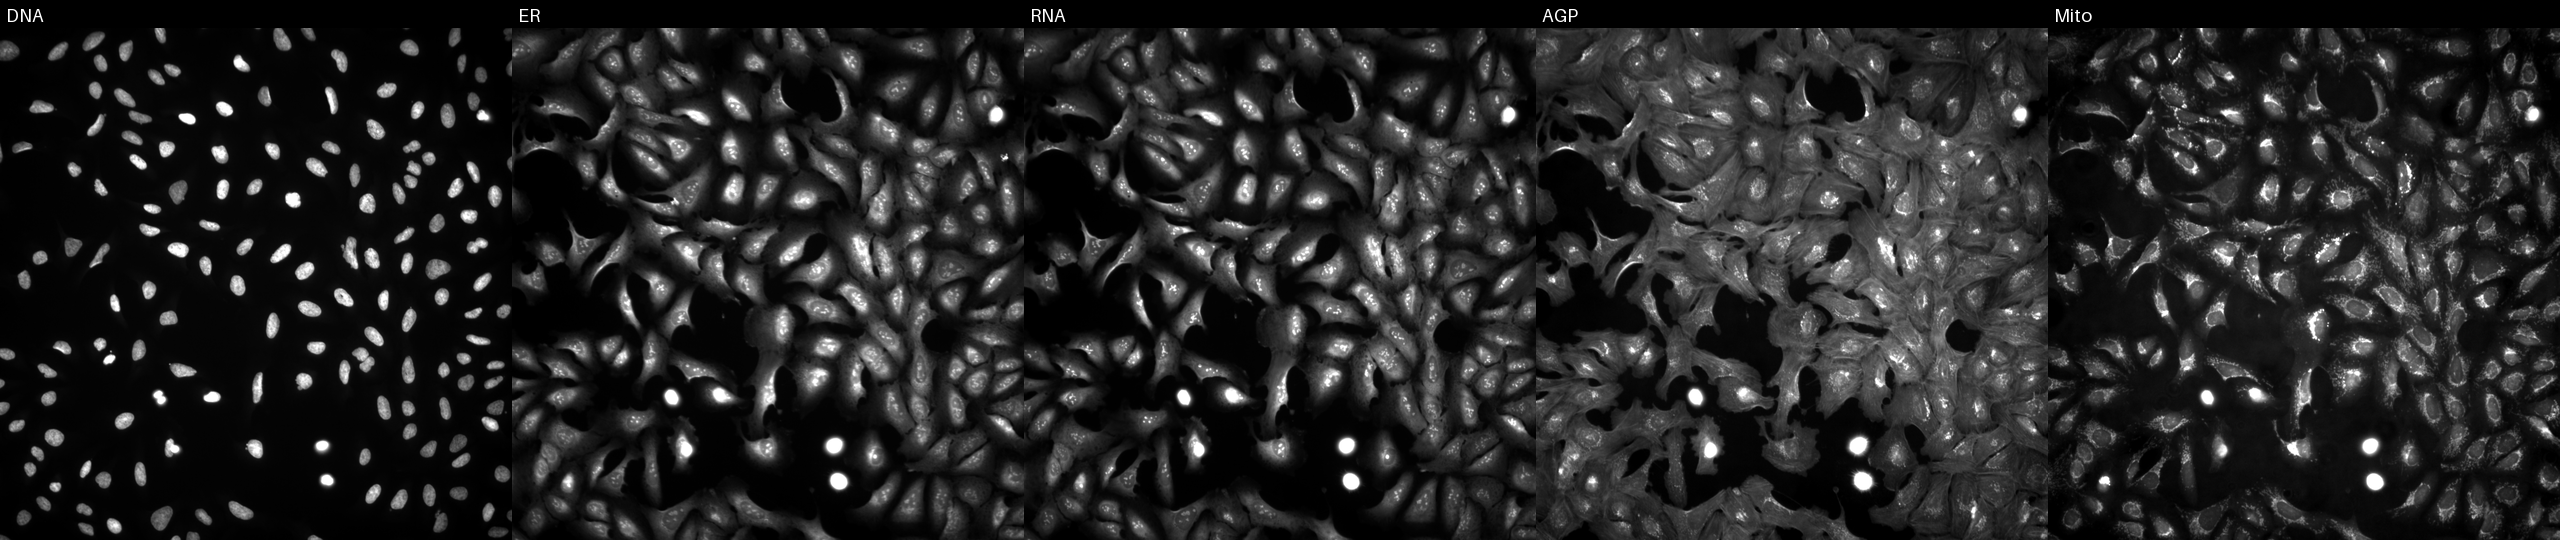
High-content fluorescence microscopy (Cell Painting). Cell line: U2OS. Perturbation: transduced with an ORF construct for TSPAN31. From left to right: Hoechst 33342, concanavalin A, SYTO 14, phalloidin and WGA, MitoTracker.